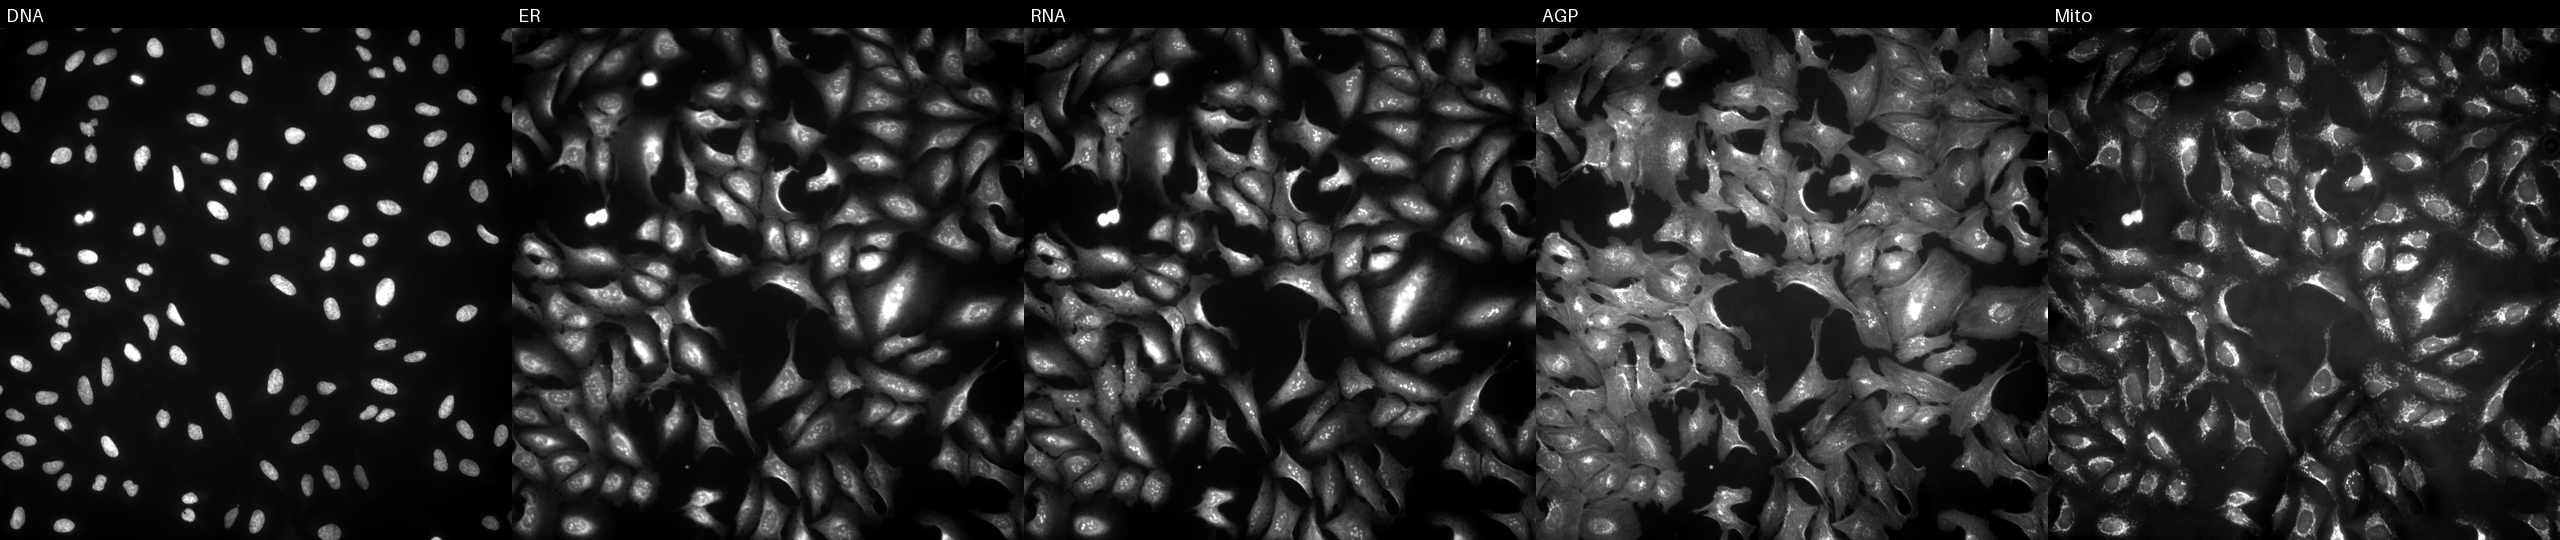
JUMP Cell Painting — ORF plate. U2OS cells transduced with an ORF construct for F2R (JUMP id JCP2022_905787). The five panels, left to right, show DNA, ER, RNA, AGP, and Mito.